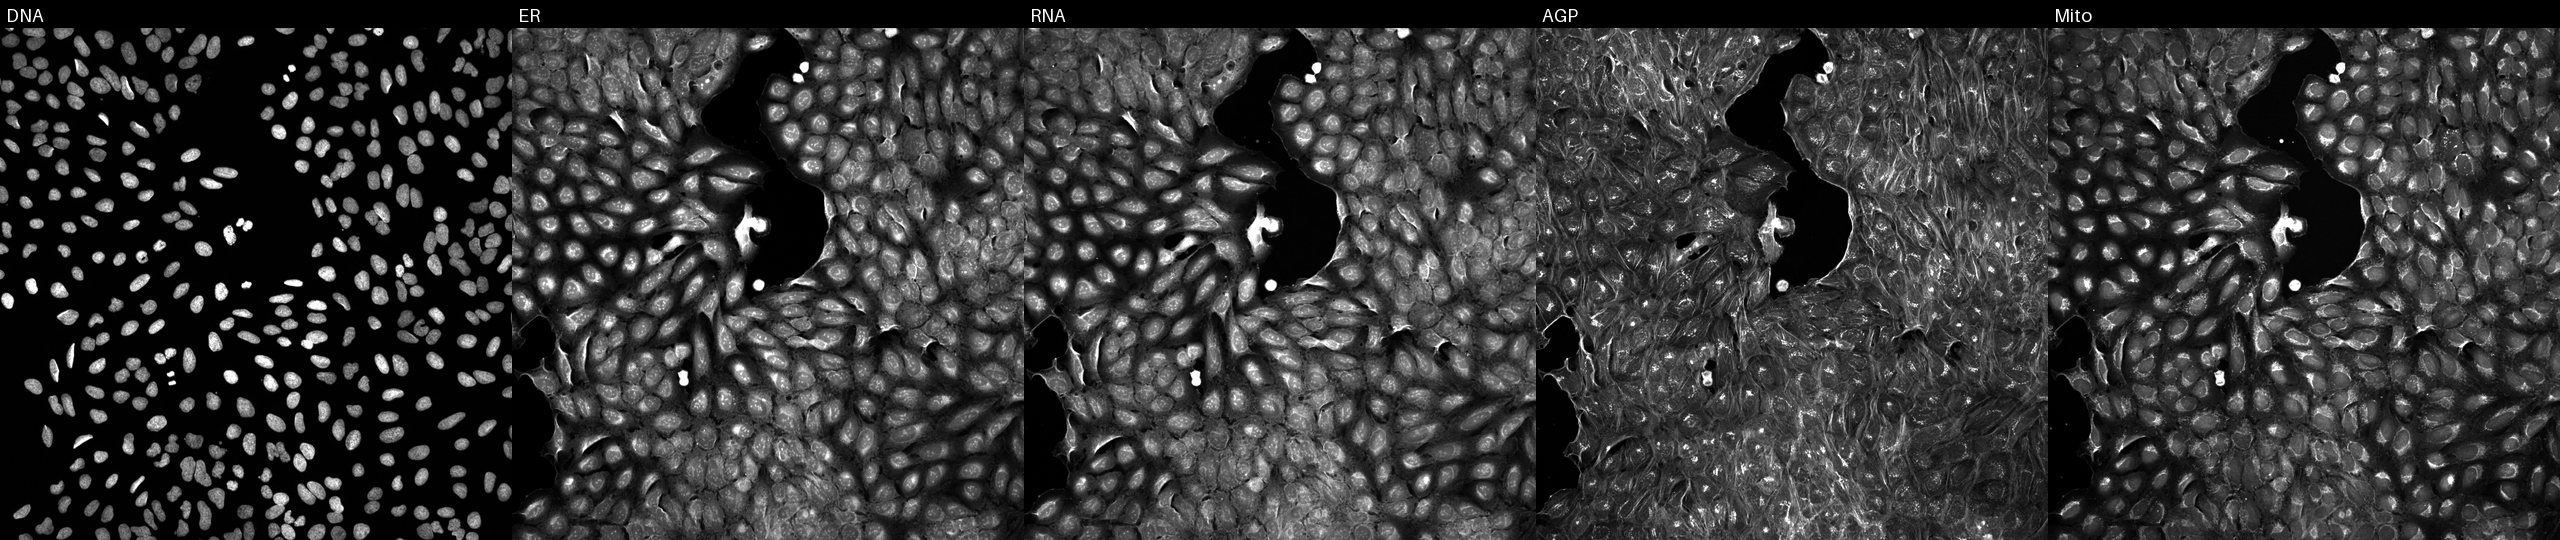
U2OS cells, Cell Painting assay, perturbed with a small-molecule compound (InChIKey XREBJSZJUHDORM-UHFFFAOYSA-N) [SMILES: CN1CCN(C(=O)CS(=O)(=O)C2CCCC2)c2ccccc2C1] (JUMP id JCP2022_105491). From left to right: DNA (nuclei); ER (endoplasmic reticulum); RNA (nucleoli and cytoplasmic RNA); AGP (actin cytoskeleton, Golgi, and plasma membrane); Mito (mitochondria). Each panel is percentile-stretched 16-bit fluorescence. Source 5, plate APTJUM105, well J10.